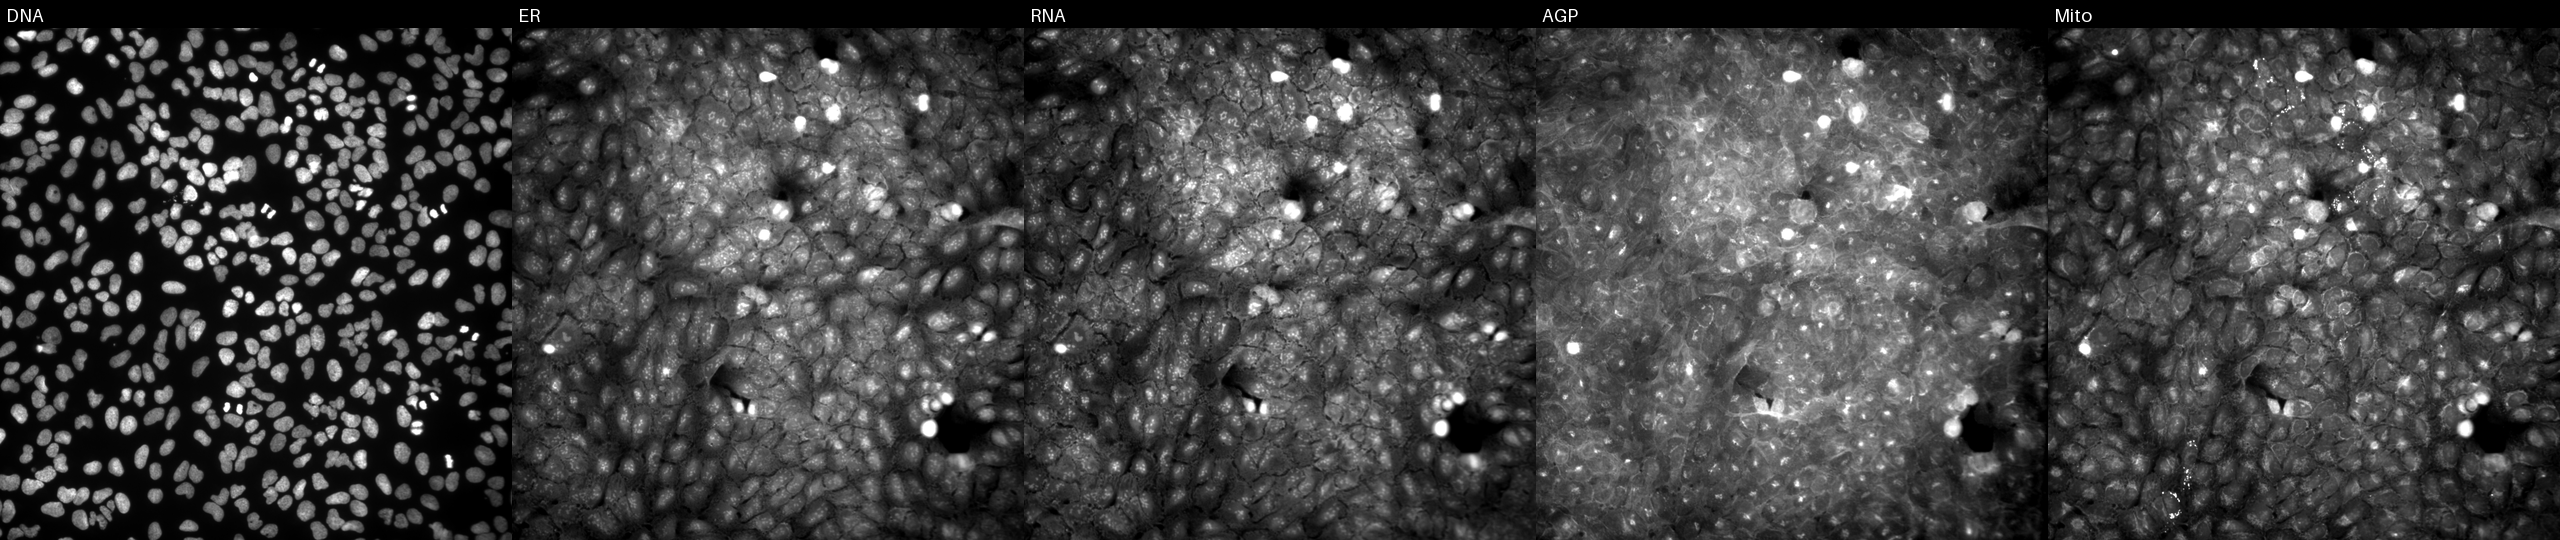
JUMP Cell Painting — COMPOUND plate. U2OS cells perturbed with a small-molecule compound [SMILES: COC(=O)c1ccc(-n2c(O)cc(SCCN)c2O)cc1] (JUMP id JCP2022_024165). The five panels, left to right, show DNA, ER, RNA, AGP, and Mito.